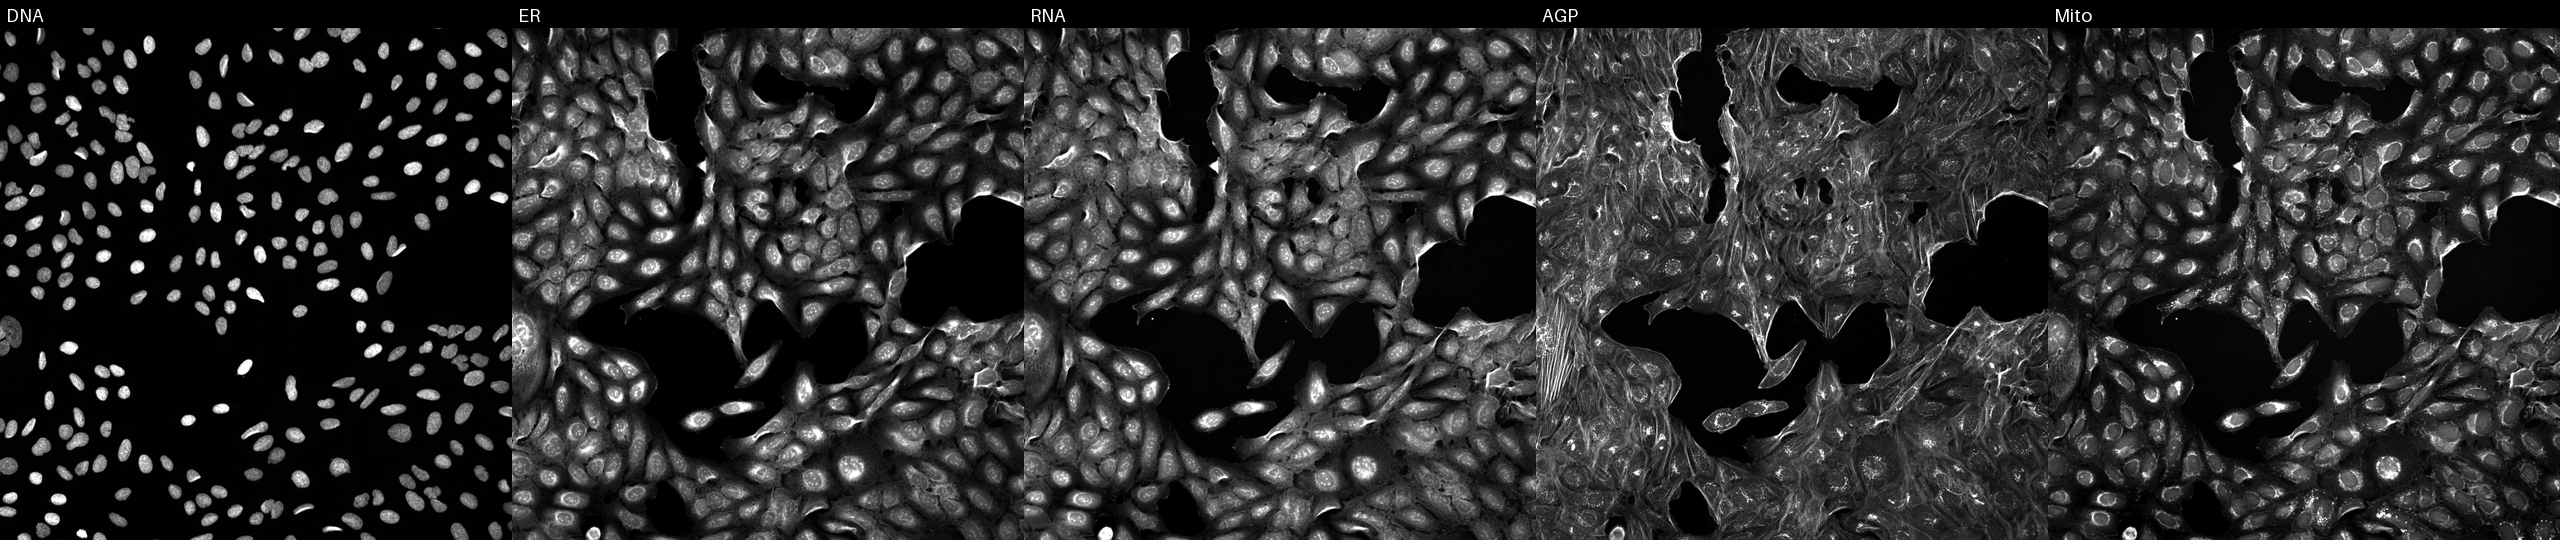
JUMP Cell Painting — TARGET2 plate. U2OS cells exposed to a small-molecule compound. The five panels, left to right, show DNA, ER, RNA, AGP, and Mito.